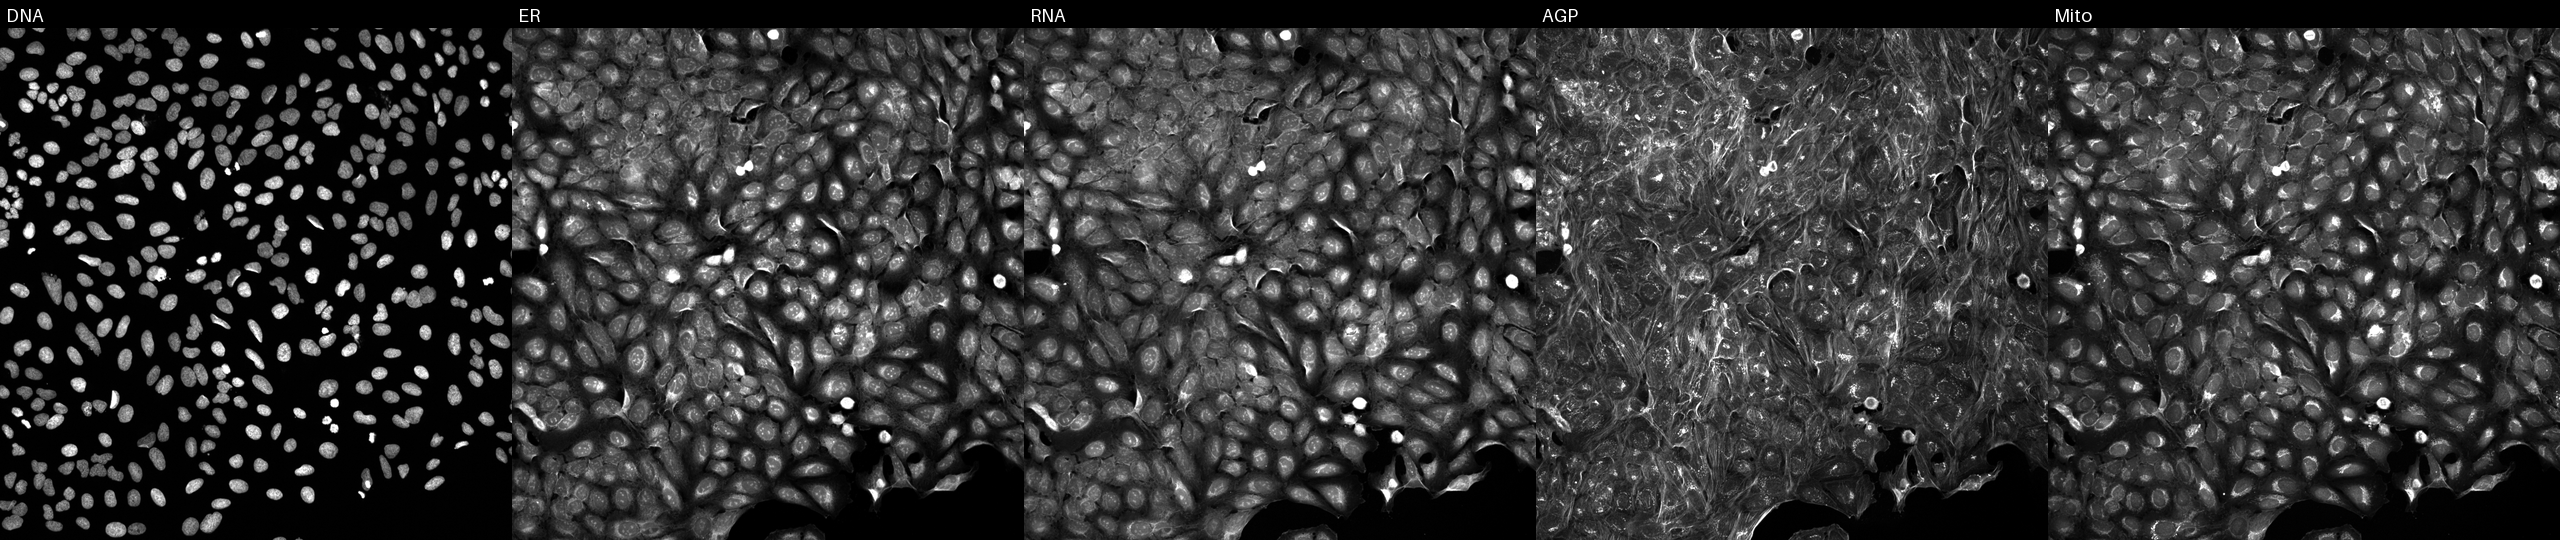
From left to right: DNA (nuclei); ER (endoplasmic reticulum); RNA (nucleoli and cytoplasmic RNA); AGP (actin cytoskeleton, Golgi, and plasma membrane); Mito (mitochondria). U2OS osteosarcoma cells treated with a small-molecule compound (InChIKey RNNZKGMDSJXBQU-UHFFFAOYSA-N) (JUMP id JCP2022_079536). Cell Painting assay, JUMP-CP dataset. Source 5, plate APTJUM106, well P21.